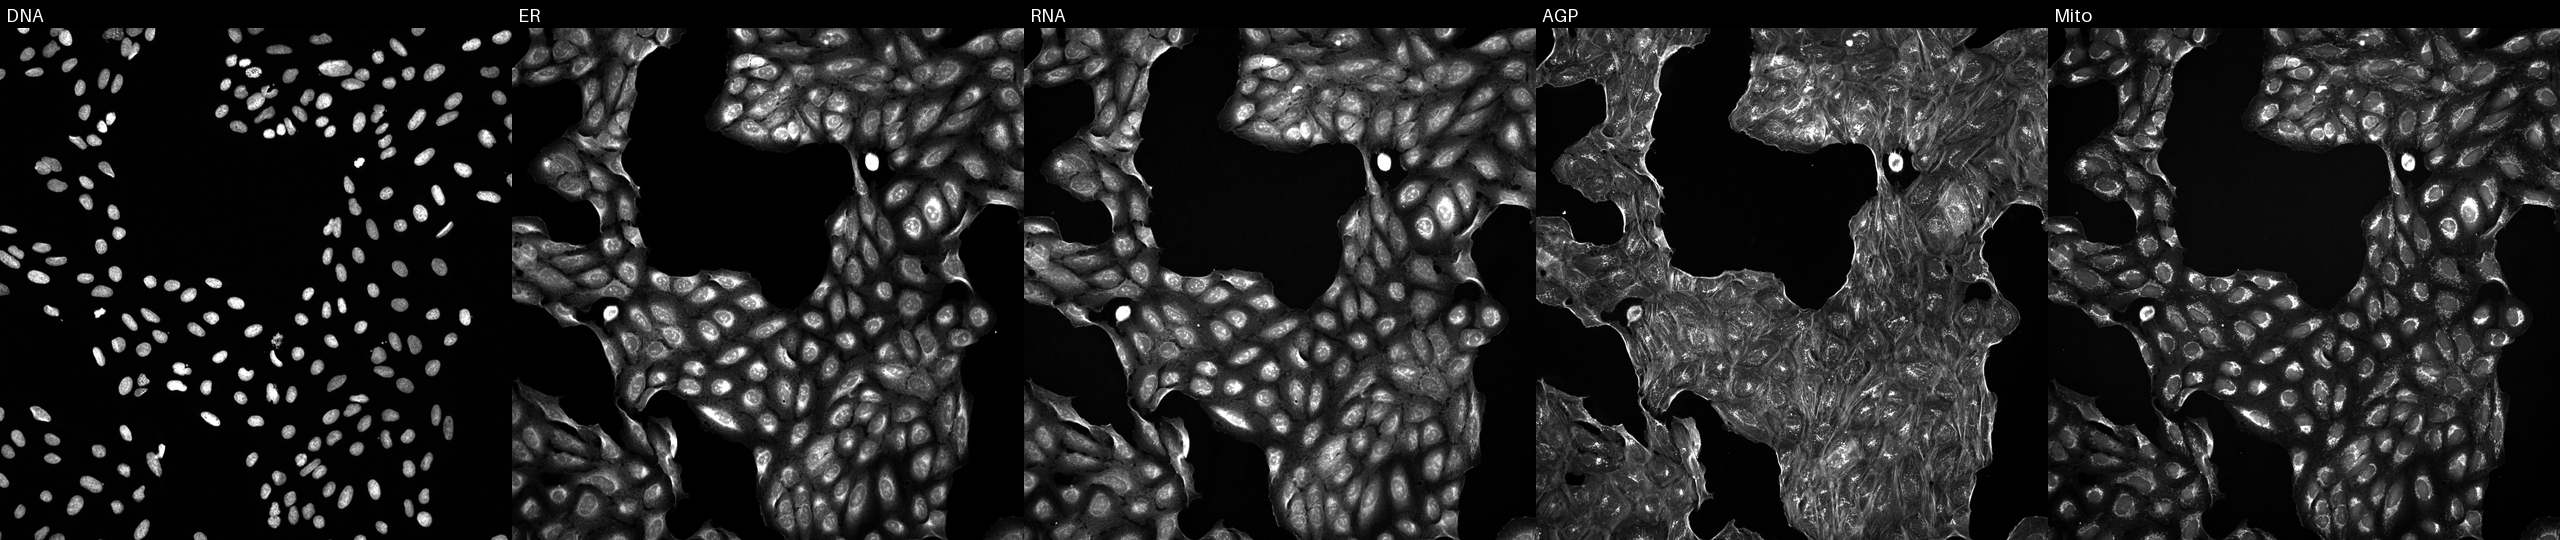
Panels show, left to right, Hoechst 33342, concanavalin A, SYTO 14, phalloidin and WGA, MitoTracker. U2OS osteosarcoma cells treated with a small-molecule compound (InChIKey MAKMQGKJURAJEN-UHFFFAOYSA-N). Cell Painting assay, JUMP-CP dataset.